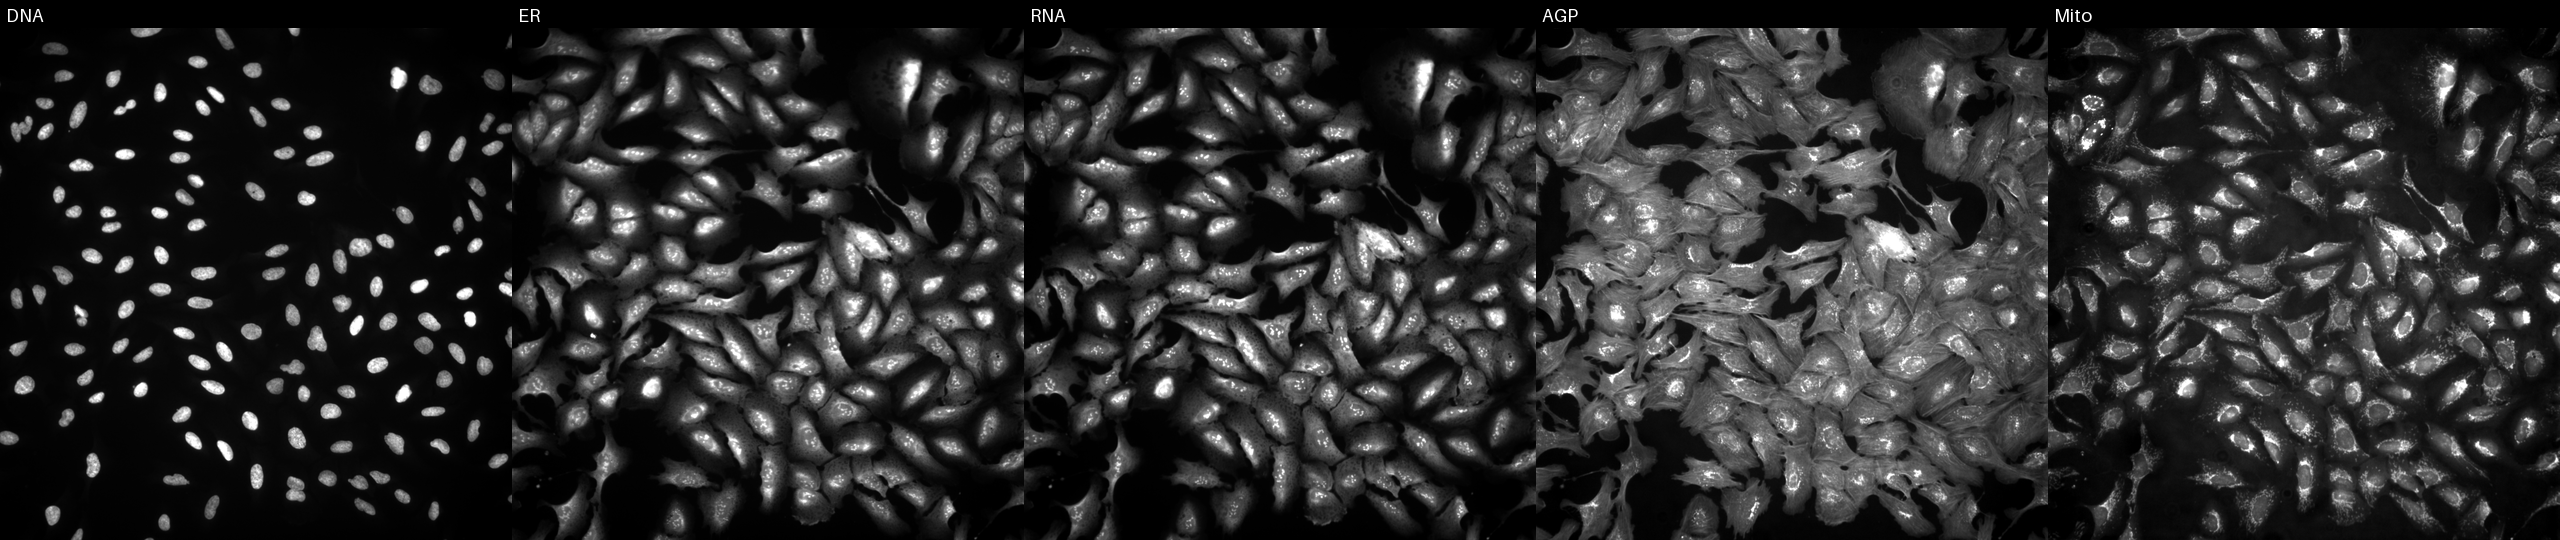
Five-channel Cell Painting image of U2OS cells transduced with an ORF construct for MCTS1 (JUMP id JCP2022_902868). From left to right: DNA, ER, RNA, AGP, and Mito.